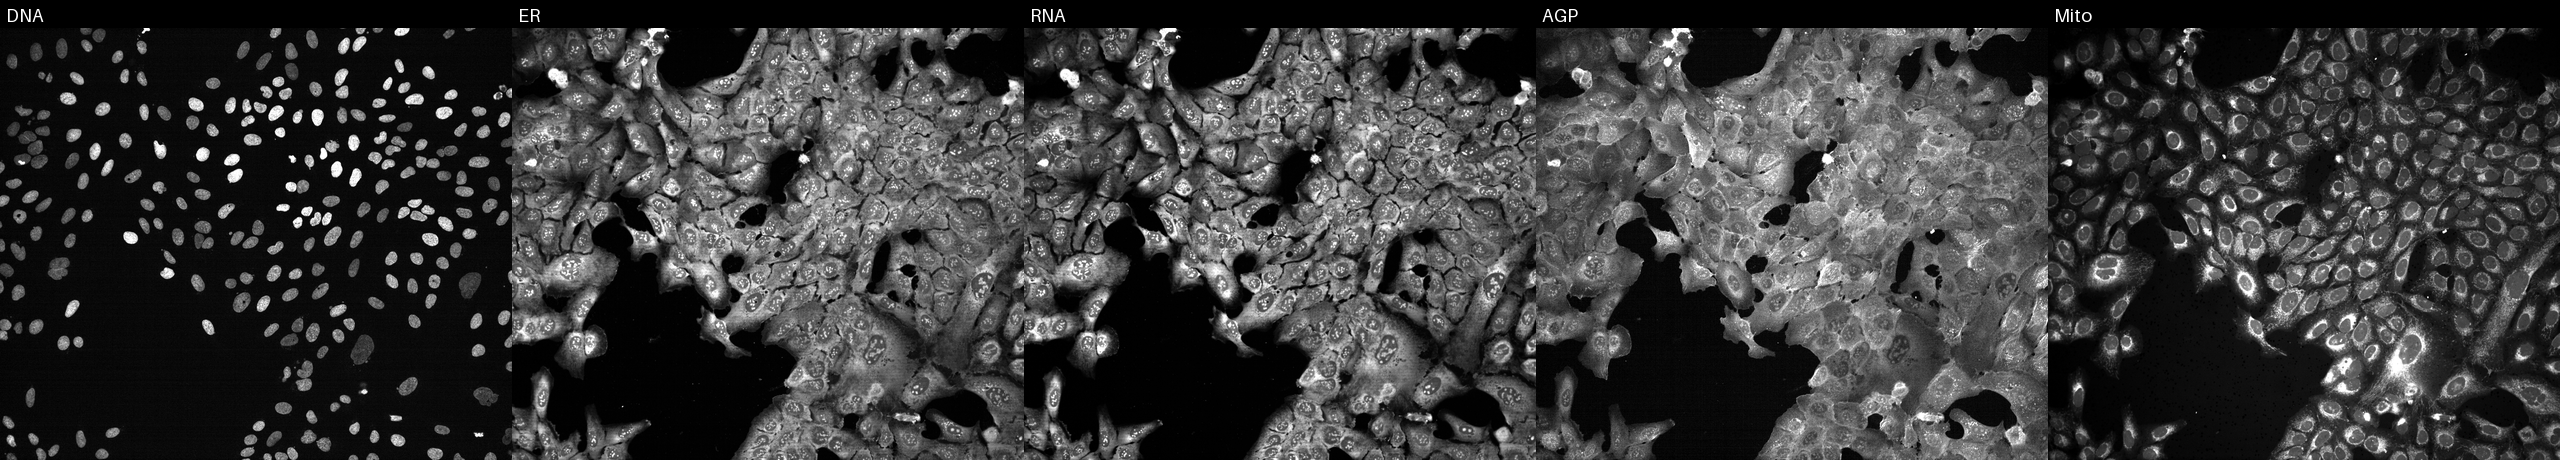
This image strip shows the five Cell Painting channels for a single field of U2OS cells following CRISPR knockout of EPRS. The five panels, left to right, show Hoechst 33342, concanavalin A, SYTO 14, phalloidin and WGA, MitoTracker.